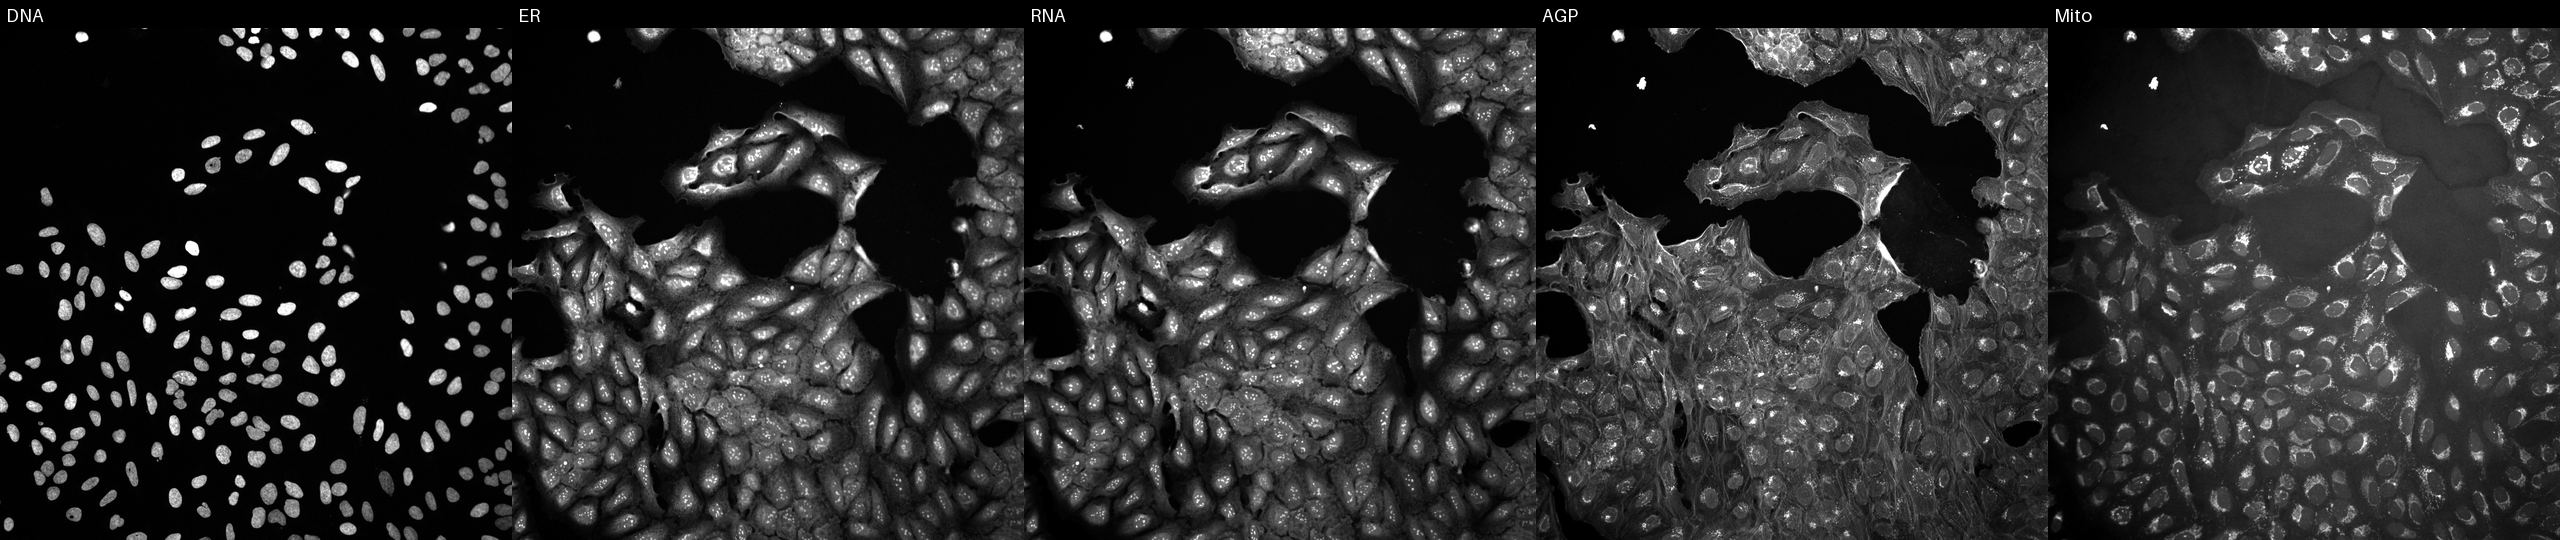
Five-channel Cell Painting image of U2OS cells untreated (empty-well control) (JUMP id JCP2022_999999). From left to right: DNA (nuclei); ER (endoplasmic reticulum); RNA (nucleoli and cytoplasmic RNA); AGP (actin cytoskeleton, Golgi, and plasma membrane); Mito (mitochondria).